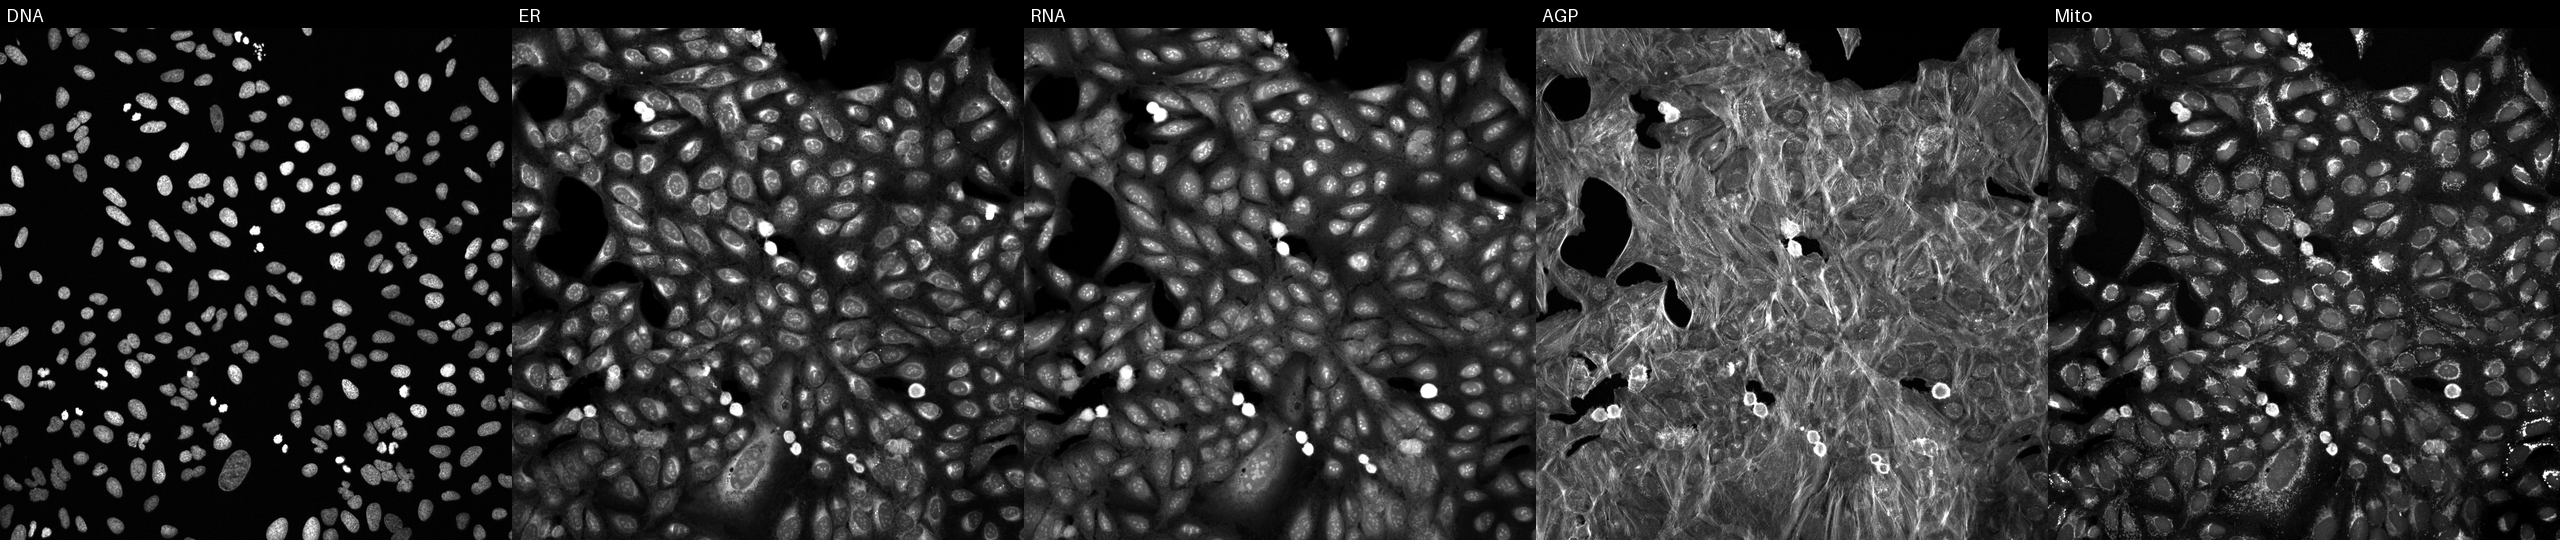
Five-channel Cell Painting image of U2OS cells perturbed with a small-molecule compound (InChIKey OUZWUKMCLIBBOG-UHFFFAOYSA-N) (JUMP id JCP2022_066287). From left to right: DNA, ER, RNA, AGP, and Mito.